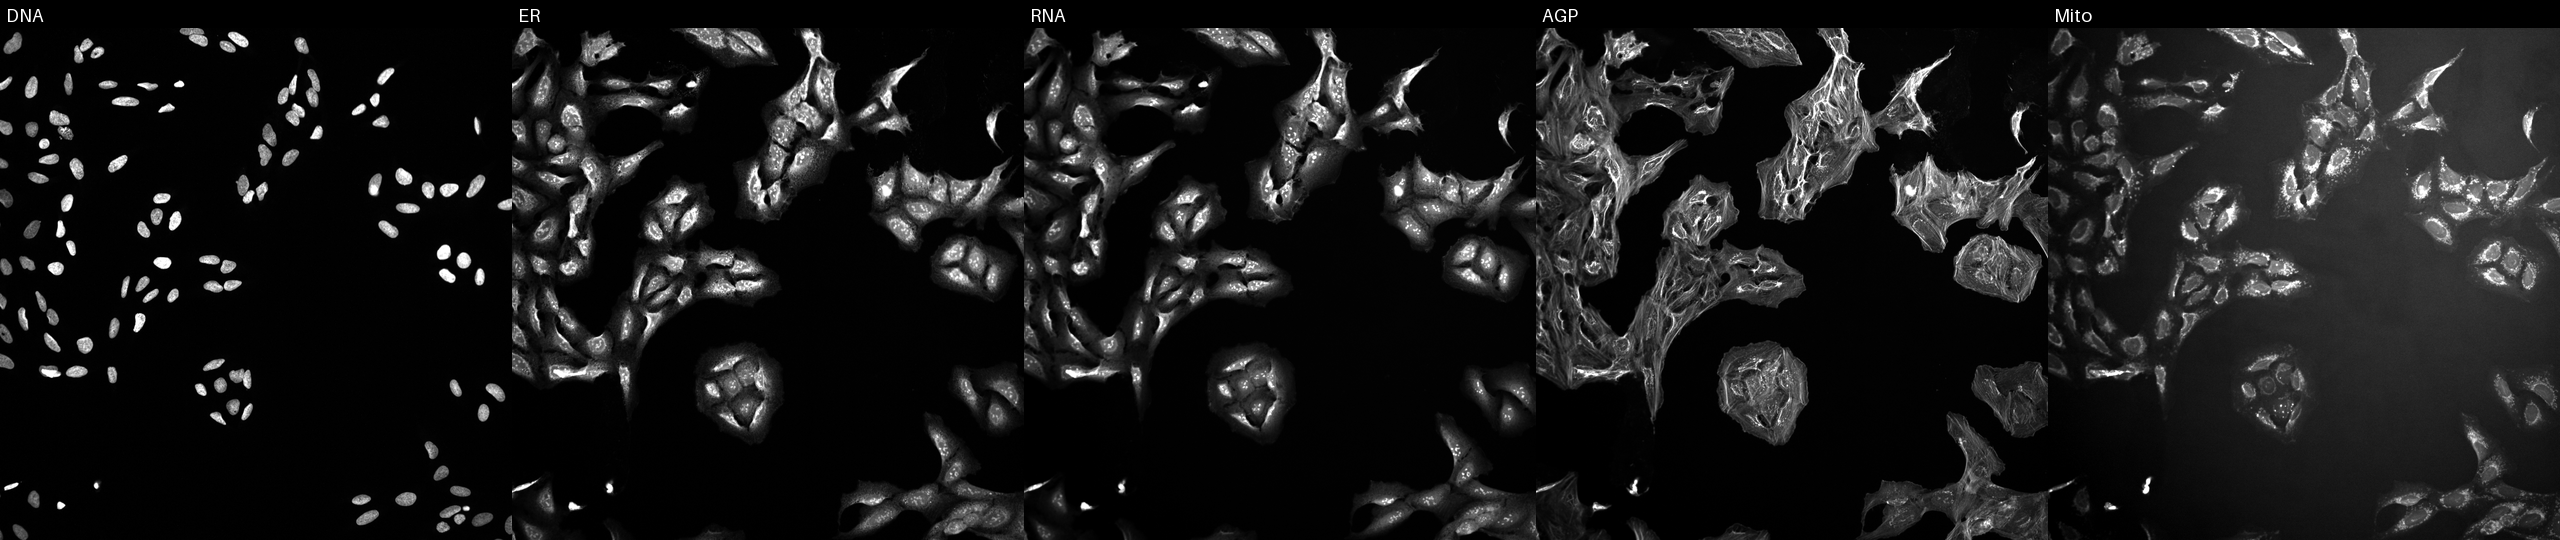
JUMP Cell Painting — TARGET2 plate. U2OS cells treated with a small-molecule compound (JUMP id JCP2022_103291). Channels (left→right): Hoechst 33342, concanavalin A, SYTO 14, phalloidin and WGA, MitoTracker.